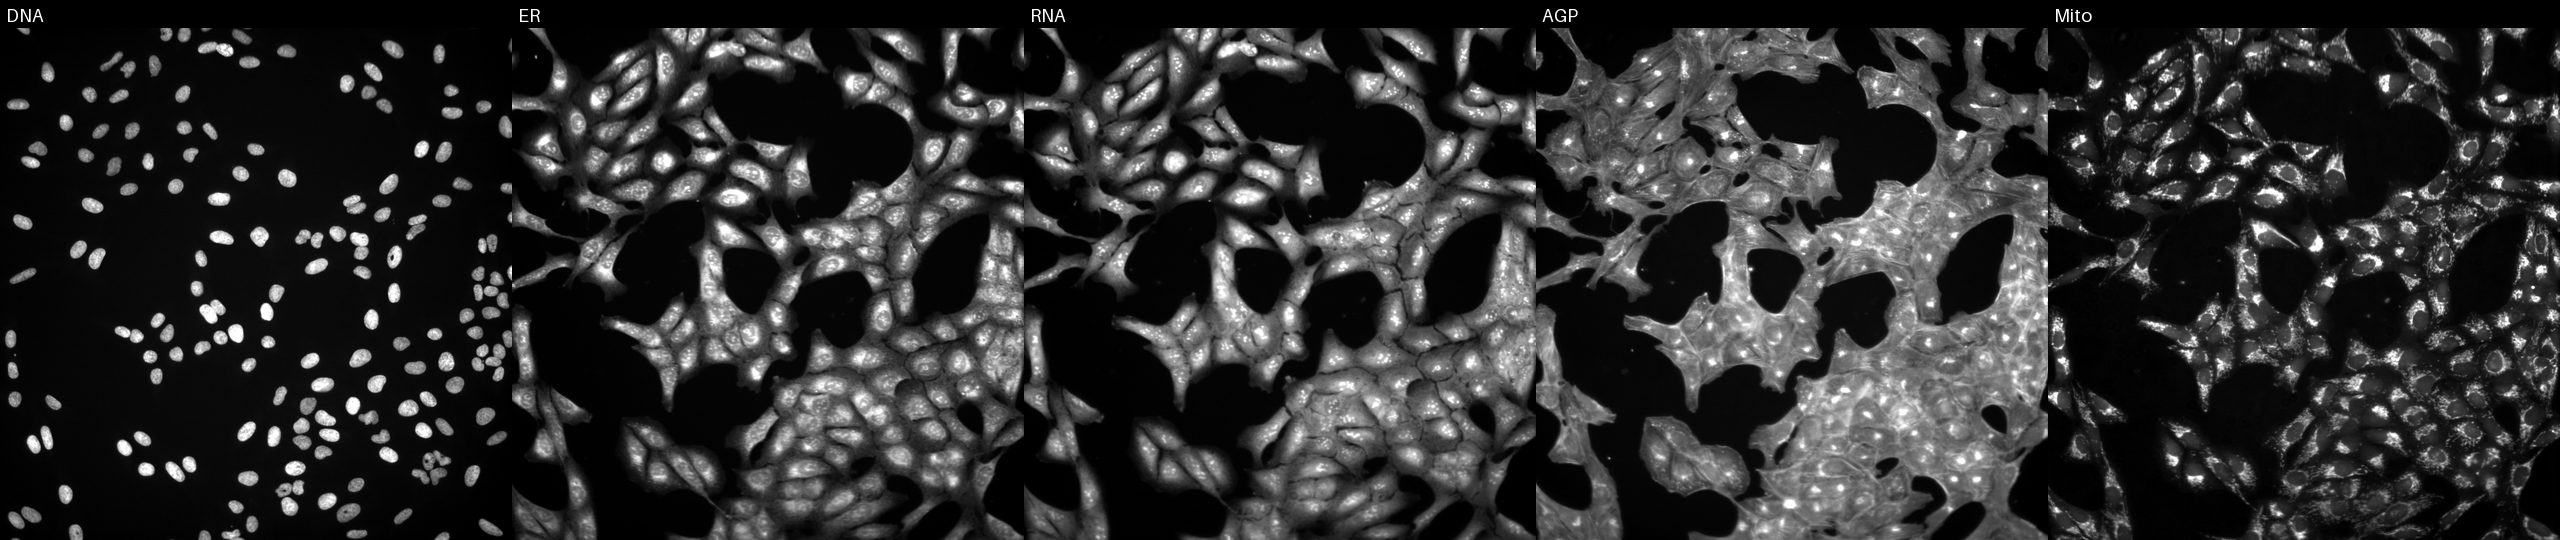
JUMP Cell Painting — TARGET2 plate. U2OS cells exposed to a small-molecule compound (InChIKey NUIKTBLZSPQGCP-UHFFFAOYSA-N) [SMILES: CCOc1ccc(-c2nc(-c3cccc4c3CCC4NCCO)no2)cc1OCC] (JUMP id JCP2022_061421). Channels (left→right): DNA (nuclei); ER (endoplasmic reticulum); RNA (nucleoli and cytoplasmic RNA); AGP (actin cytoskeleton, Golgi, and plasma membrane); Mito (mitochondria). Source 3, plate JCPQC051, well A21.